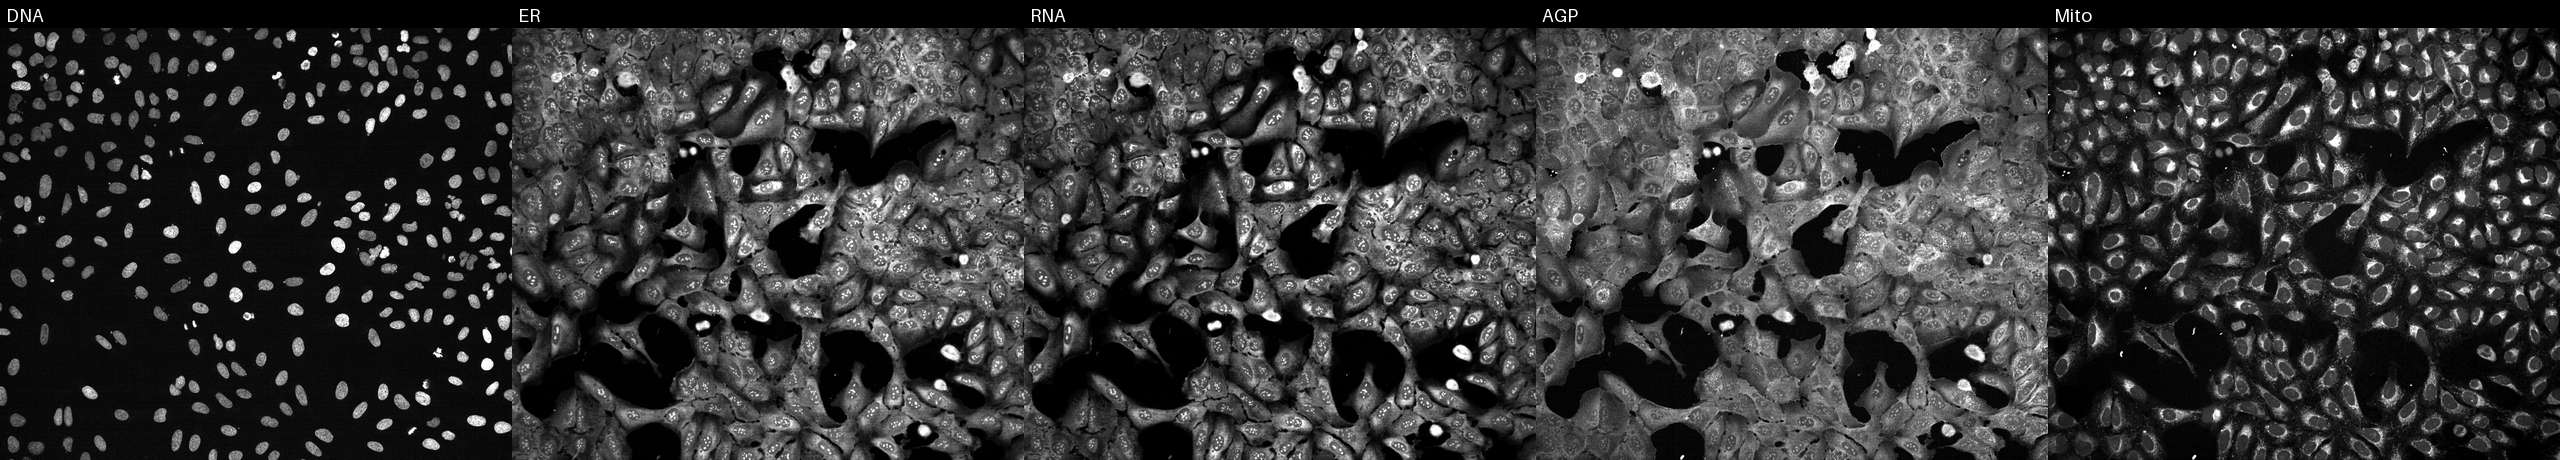
This image strip shows the five Cell Painting channels for a single field of U2OS cells CRISPR-edited to disrupt CP. Panels show, left to right, DNA (nuclei); ER (endoplasmic reticulum); RNA (nucleoli and cytoplasmic RNA); AGP (actin cytoskeleton, Golgi, and plasma membrane); Mito (mitochondria). Source 13, plate CP-CC9-R3-01, well J10.